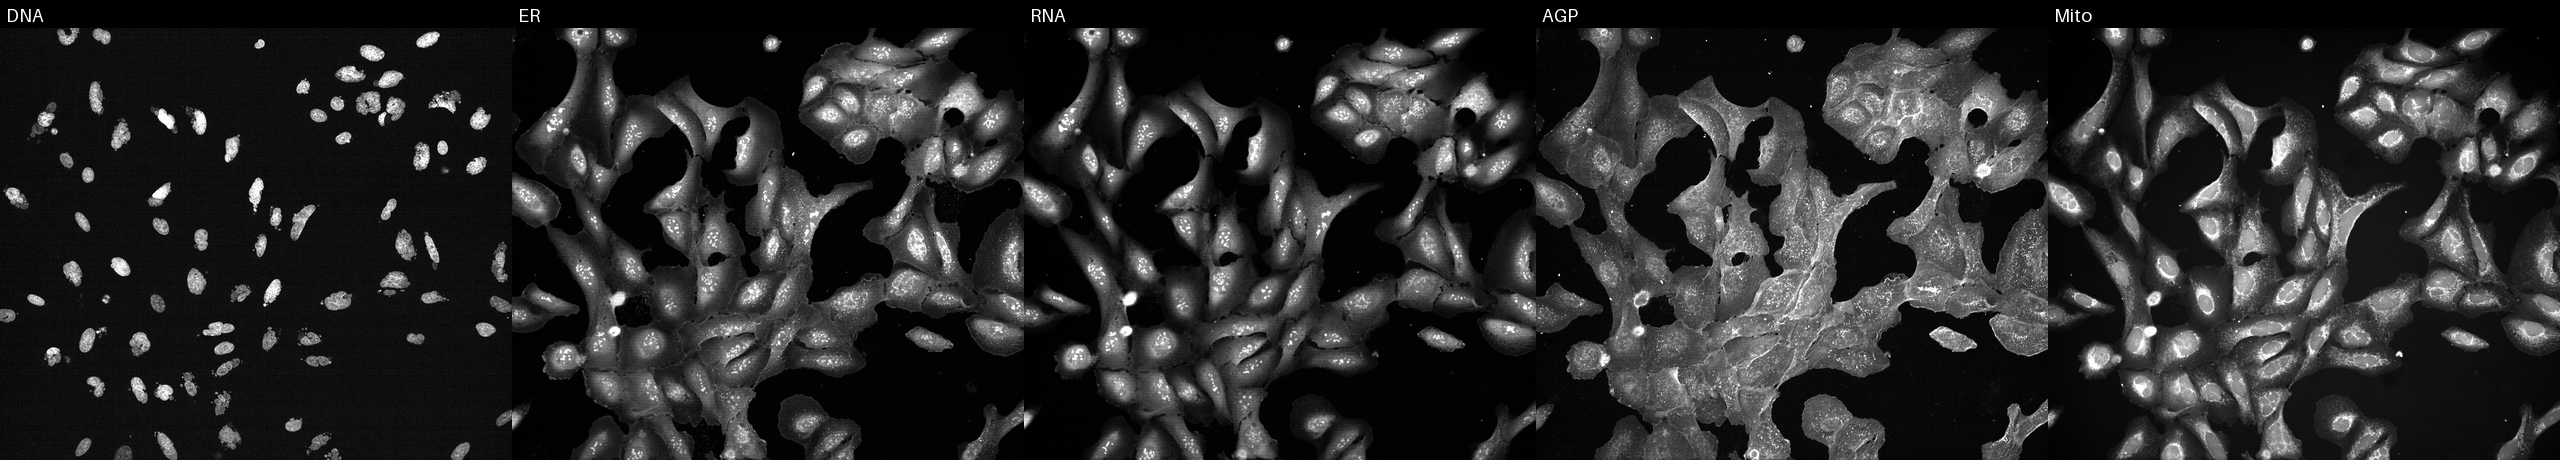
High-content fluorescence microscopy (Cell Painting). Cell line: U2OS. Perturbation: treated with AMG900 (positive-control compound) (JUMP id JCP2022_037716). Panels show, left to right, Hoechst 33342, concanavalin A, SYTO 14, phalloidin and WGA, MitoTracker. Source 7, plate CP2-SC1-25, well L15.